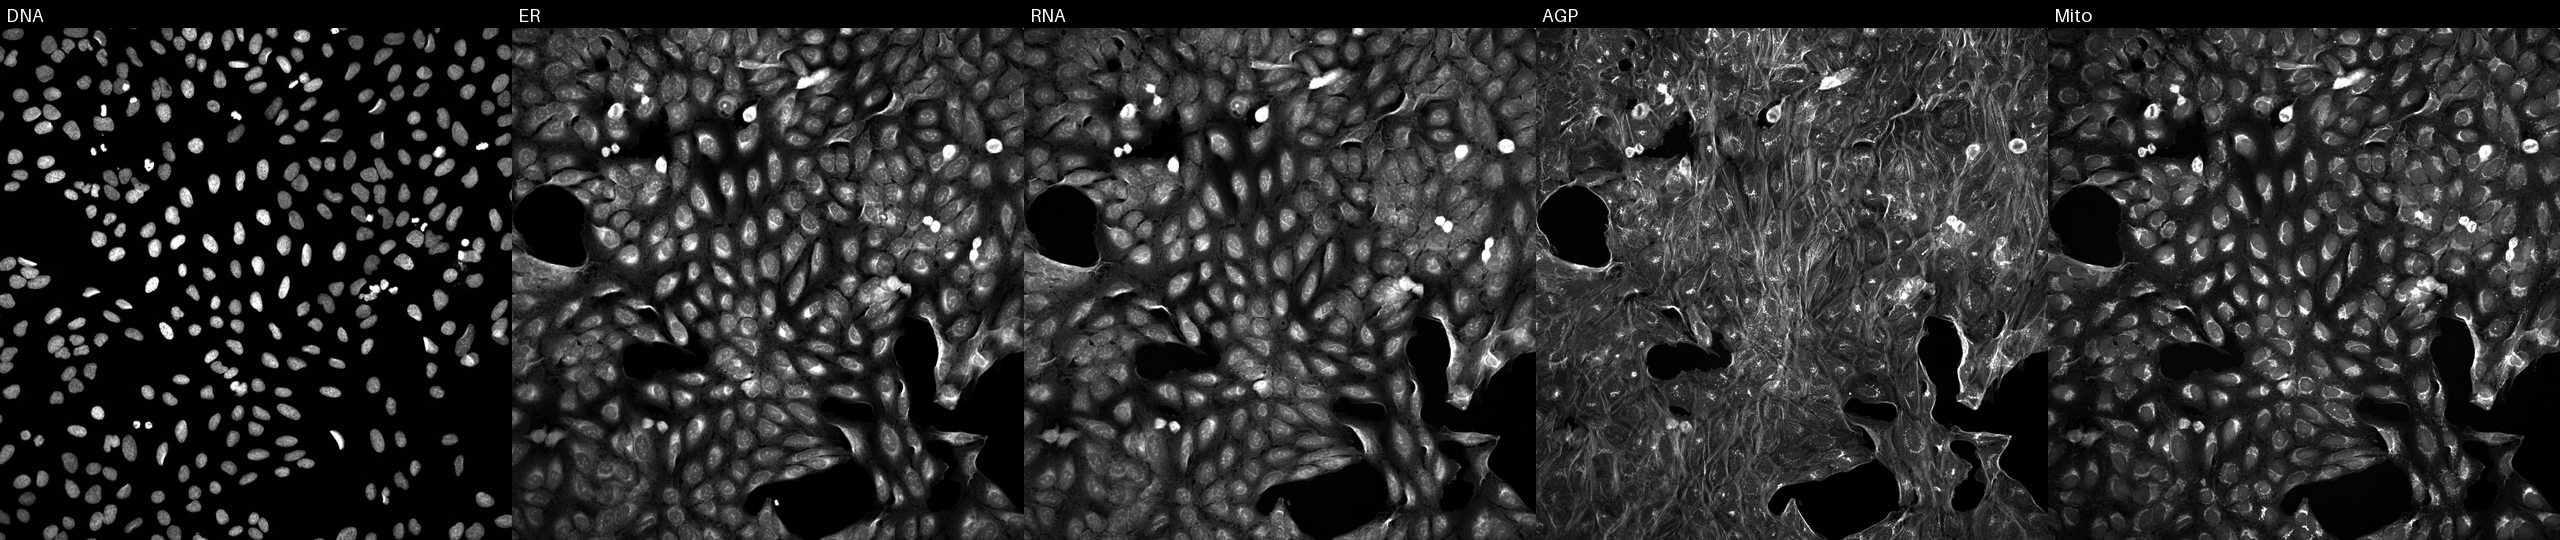
Five-channel Cell Painting image of U2OS cells exposed to a small-molecule compound (InChIKey ICDMLAQPOAVWNH-UHFFFAOYSA-N) (JUMP id JCP2022_034137). Channels (left→right): DNA, ER, RNA, AGP, and Mito. Source 5, plate ACPJUM012, well P04.